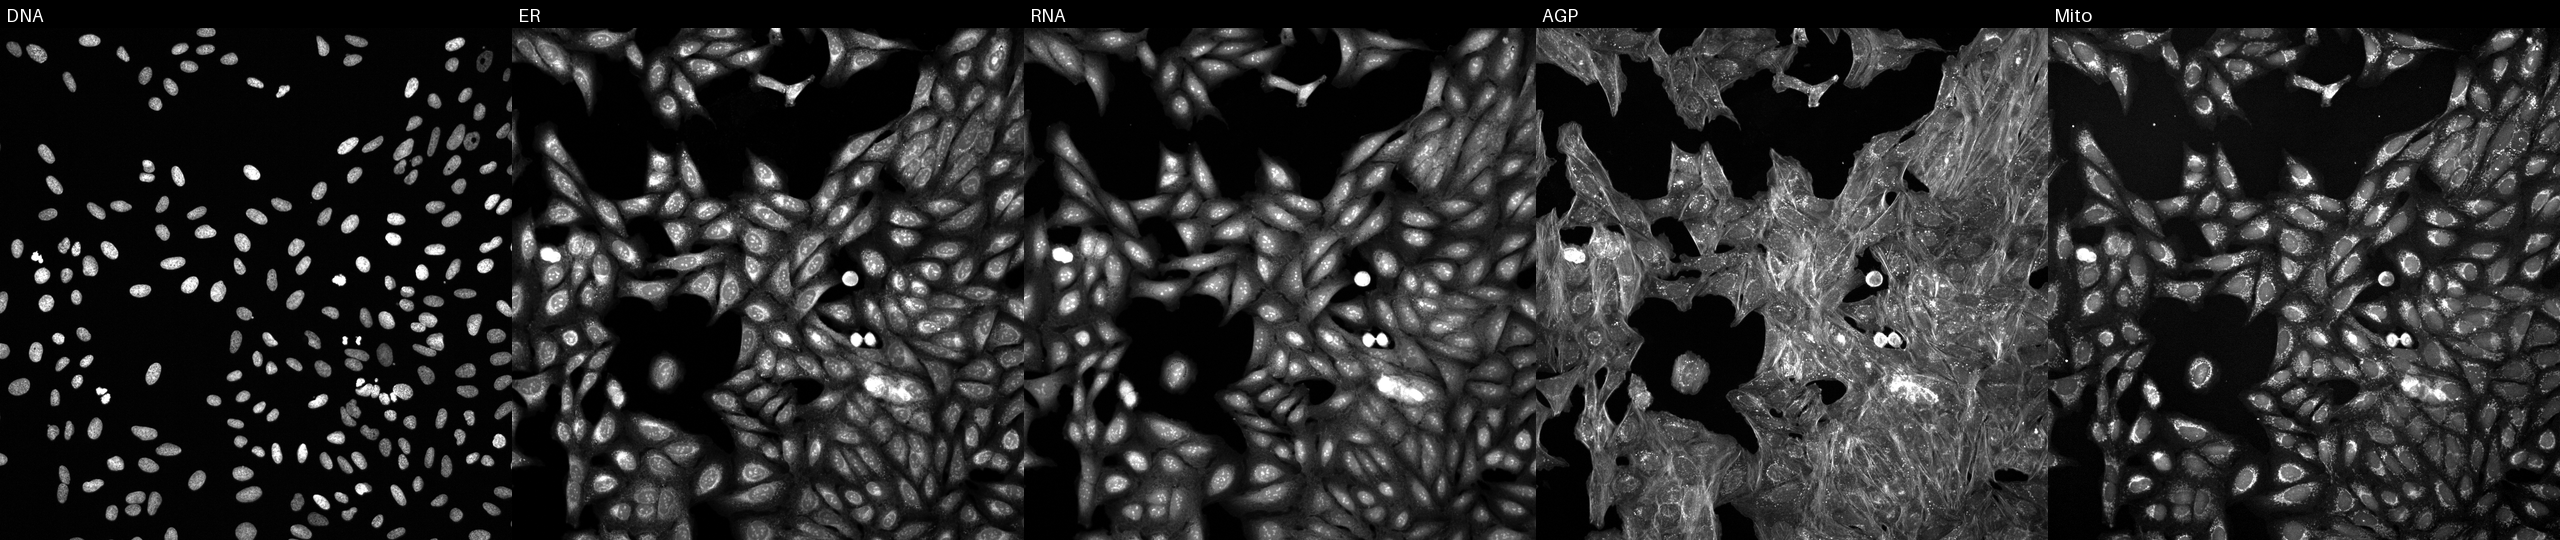
JUMP Cell Painting — COMPOUND plate. U2OS cells perturbed with a small-molecule compound (InChIKey ODHYVAPSGJYTOF-UHFFFAOYSA-N) (JUMP id JCP2022_063068). From left to right: Hoechst 33342, concanavalin A, SYTO 14, phalloidin and WGA, MitoTracker.